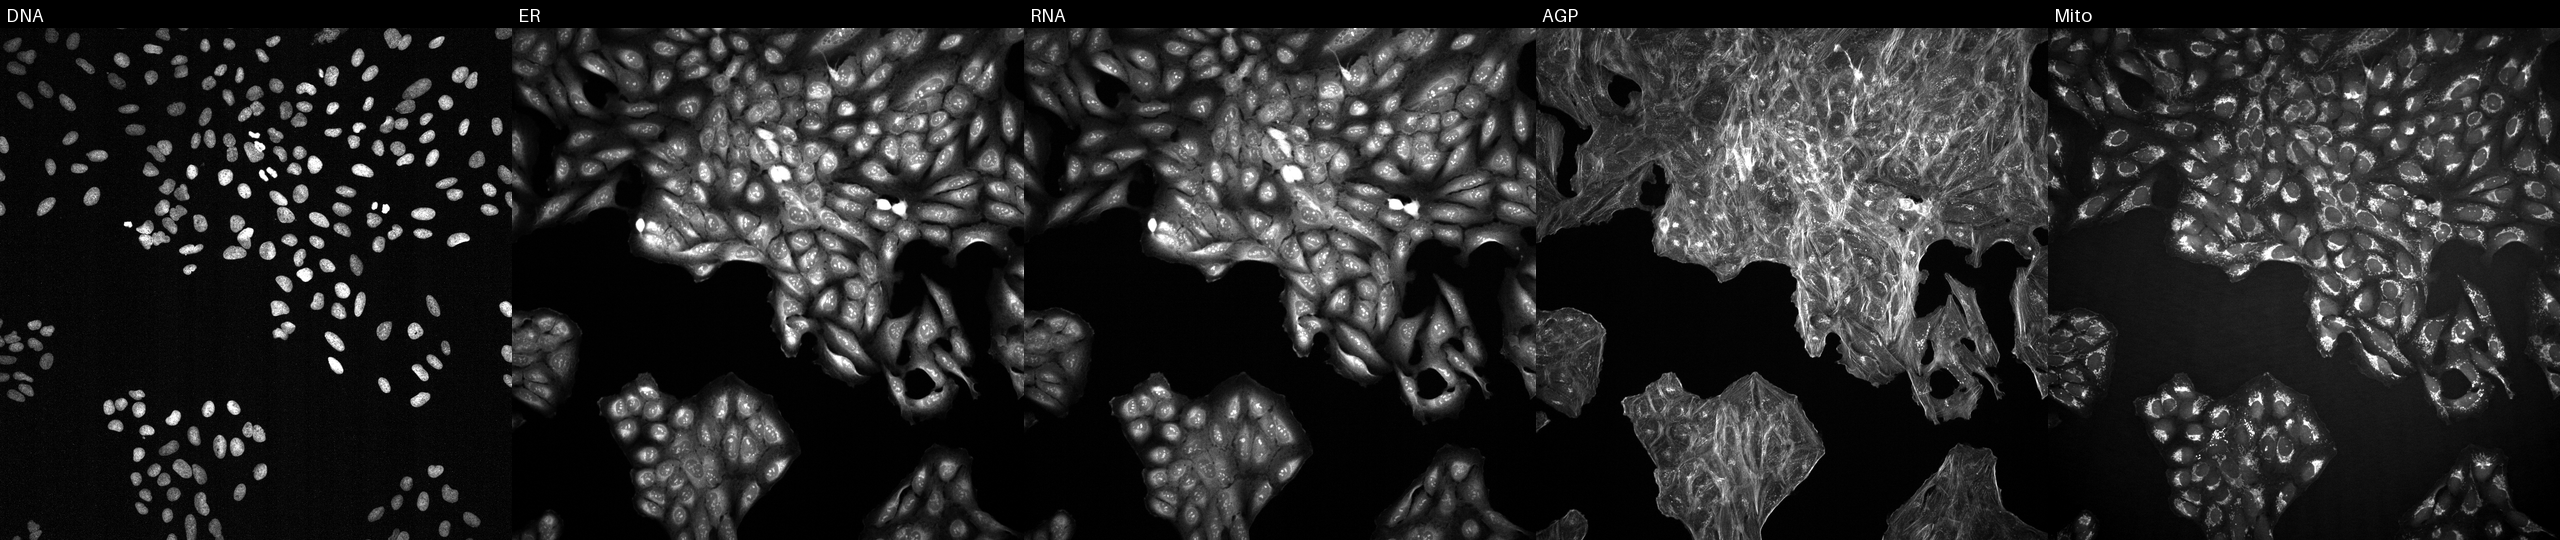
This image strip shows the five Cell Painting channels for a single field of U2OS cells exposed to DMSO alone as a negative control. Panels show, left to right, DNA (nuclei); ER (endoplasmic reticulum); RNA (nucleoli and cytoplasmic RNA); AGP (actin cytoskeleton, Golgi, and plasma membrane); Mito (mitochondria). Source 2, plate 1053599503, well G19.